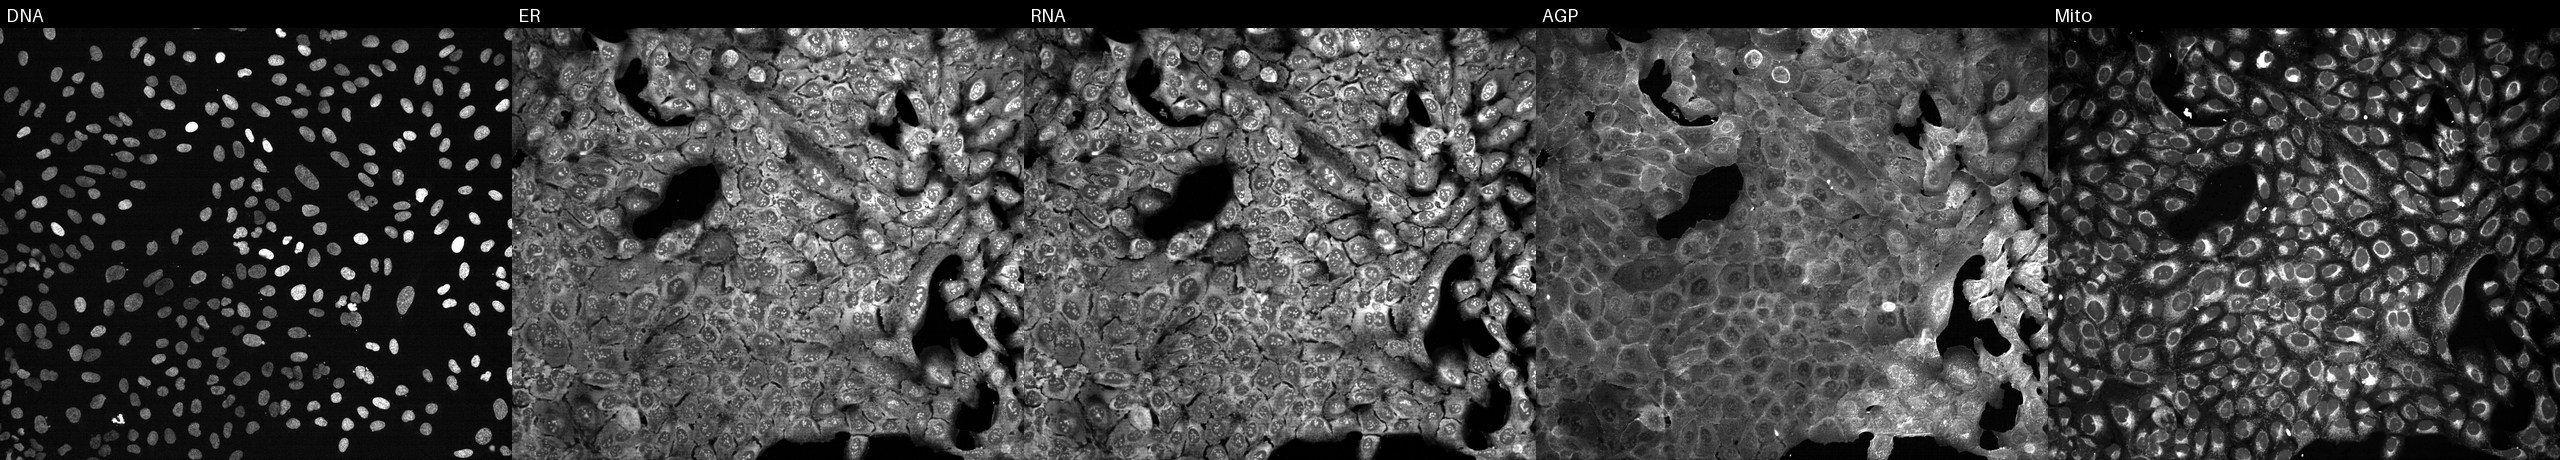
Five-channel Cell Painting image of U2OS cells following CRISPR knockout of ACADS. Panels show, left to right, DNA, ER, RNA, AGP, and Mito. Source 13, plate CP-CC9-R2-01, well A15.